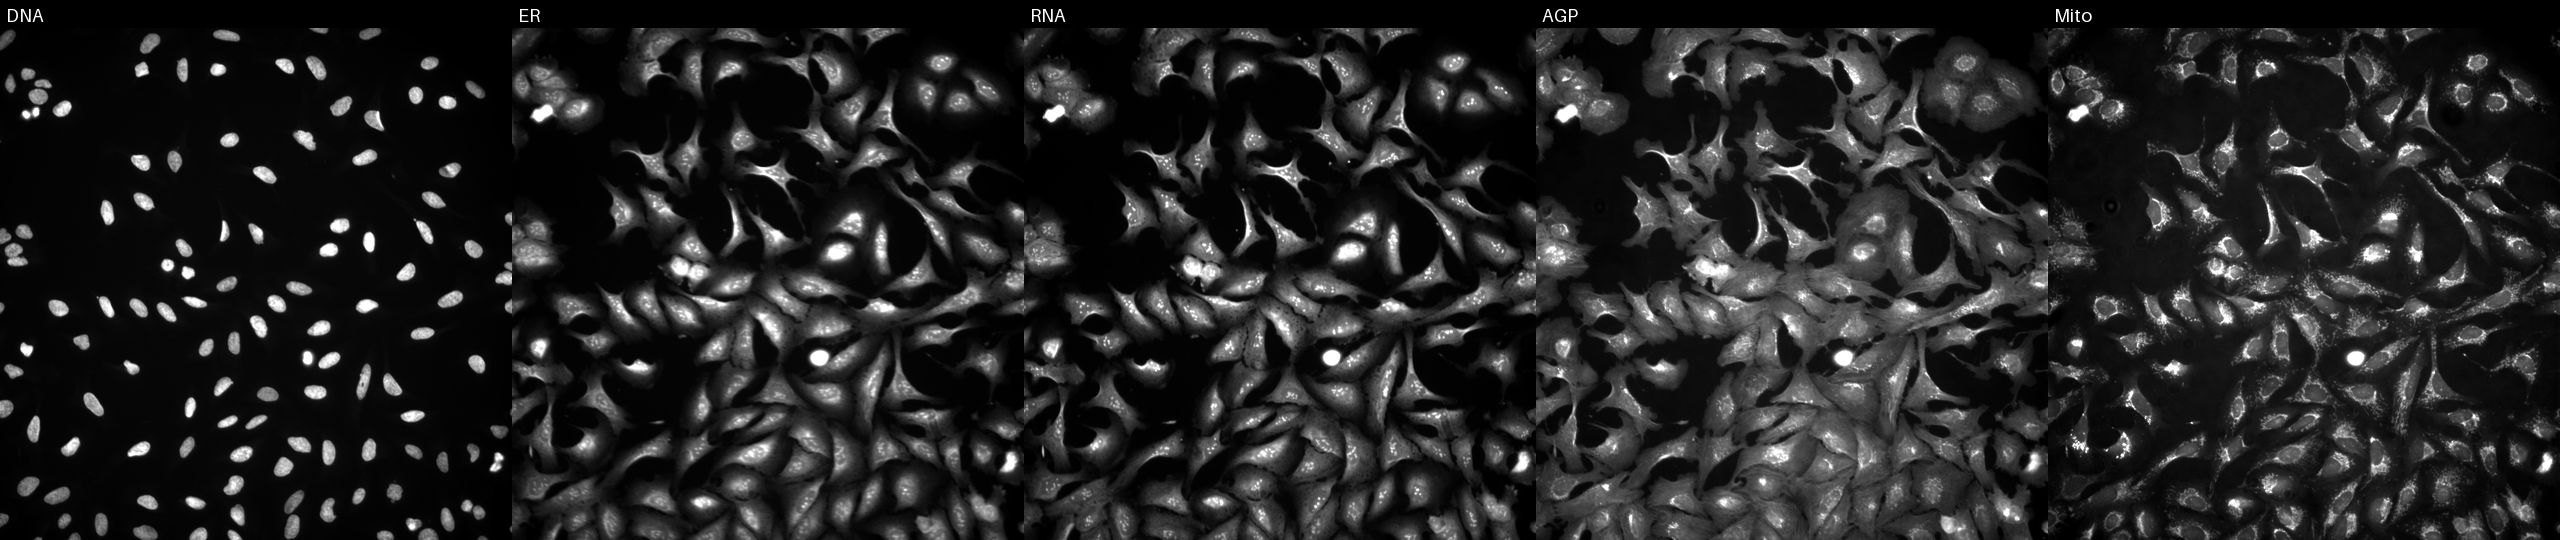
High-content fluorescence microscopy (Cell Painting). Cell line: U2OS. Perturbation: with IQCA1 overexpressed (ORF) (JUMP id JCP2022_903862). Panels show, left to right, DNA, ER, RNA, AGP, and Mito. Source 4, plate BR00124787, well N07.